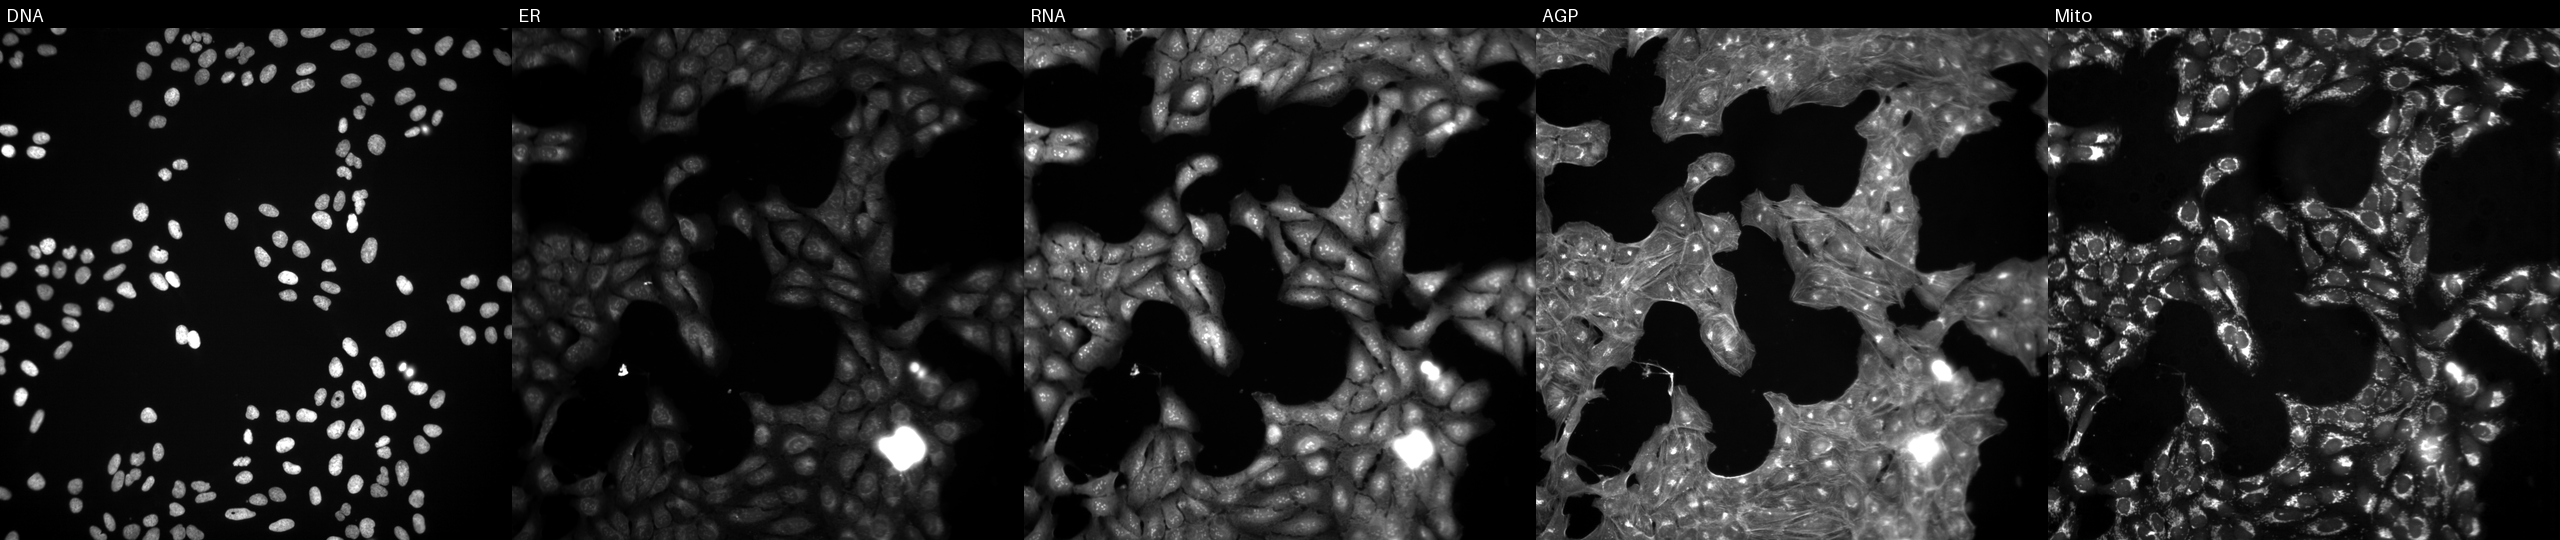
High-content fluorescence microscopy (Cell Painting). Cell line: U2OS. Perturbation: treated with a small-molecule compound (JUMP id JCP2022_105456). Channels (left→right): DNA (nuclei); ER (endoplasmic reticulum); RNA (nucleoli and cytoplasmic RNA); AGP (actin cytoskeleton, Golgi, and plasma membrane); Mito (mitochondria).